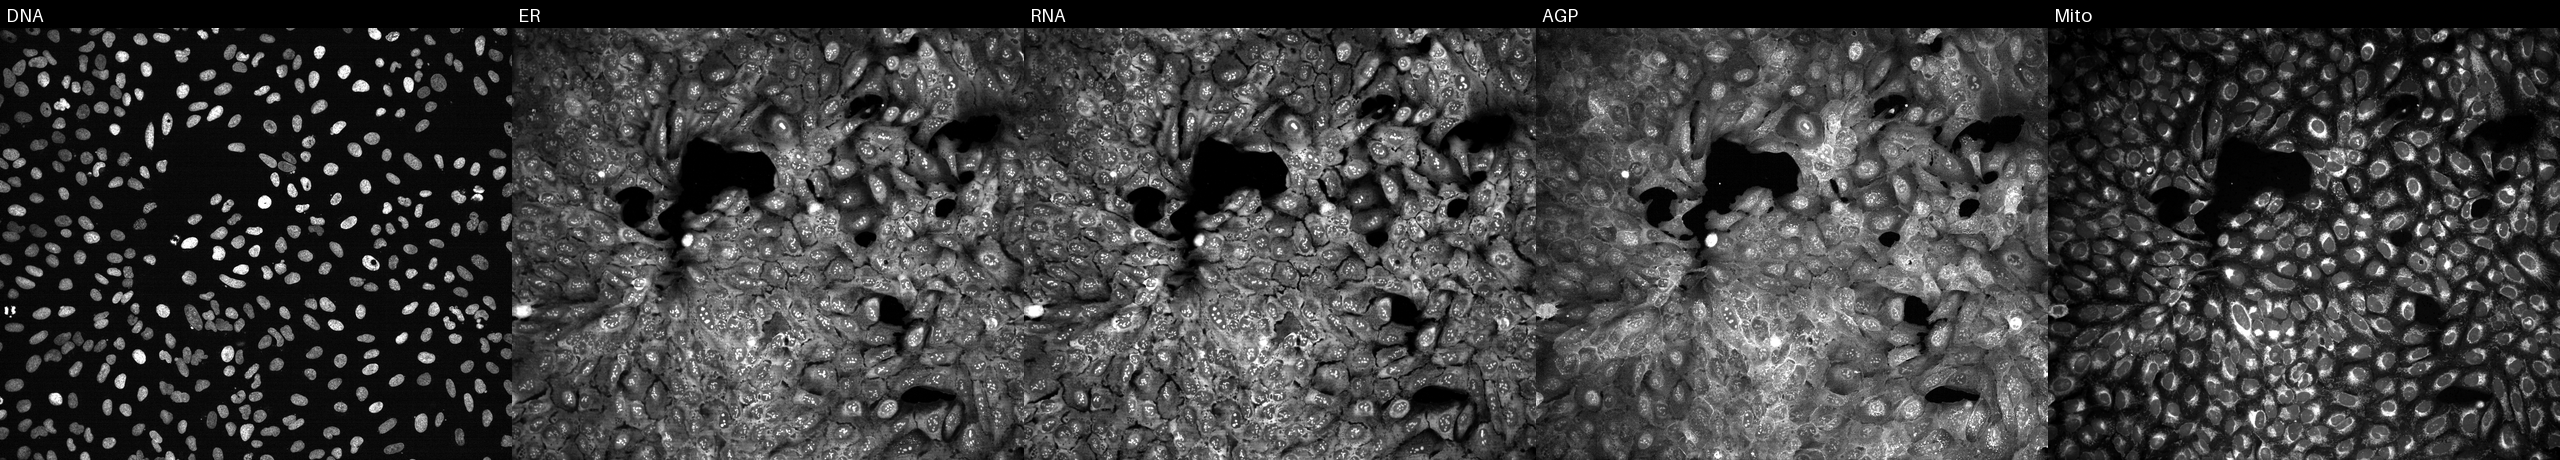
Five-channel Cell Painting image of U2OS cells CRISPR-edited to disrupt ASPH. Panels show, left to right, Hoechst 33342, concanavalin A, SYTO 14, phalloidin and WGA, MitoTracker.